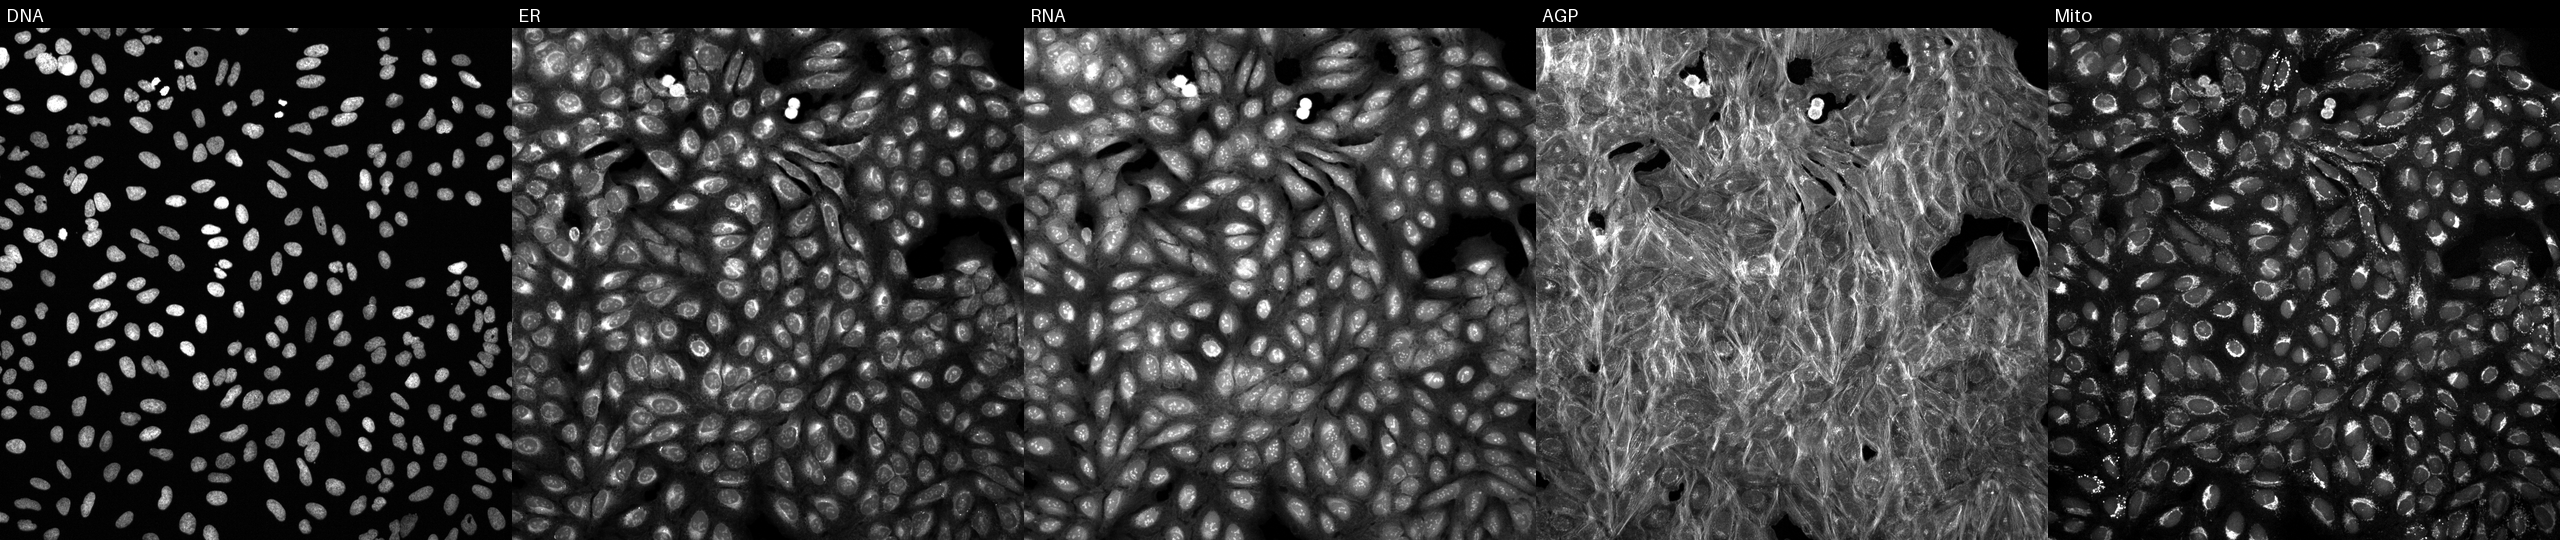
High-content fluorescence microscopy (Cell Painting). Cell line: U2OS. Perturbation: treated with DMSO vehicle only (negative control). Panels show, left to right, DNA (nuclei); ER (endoplasmic reticulum); RNA (nucleoli and cytoplasmic RNA); AGP (actin cytoskeleton, Golgi, and plasma membrane); Mito (mitochondria).